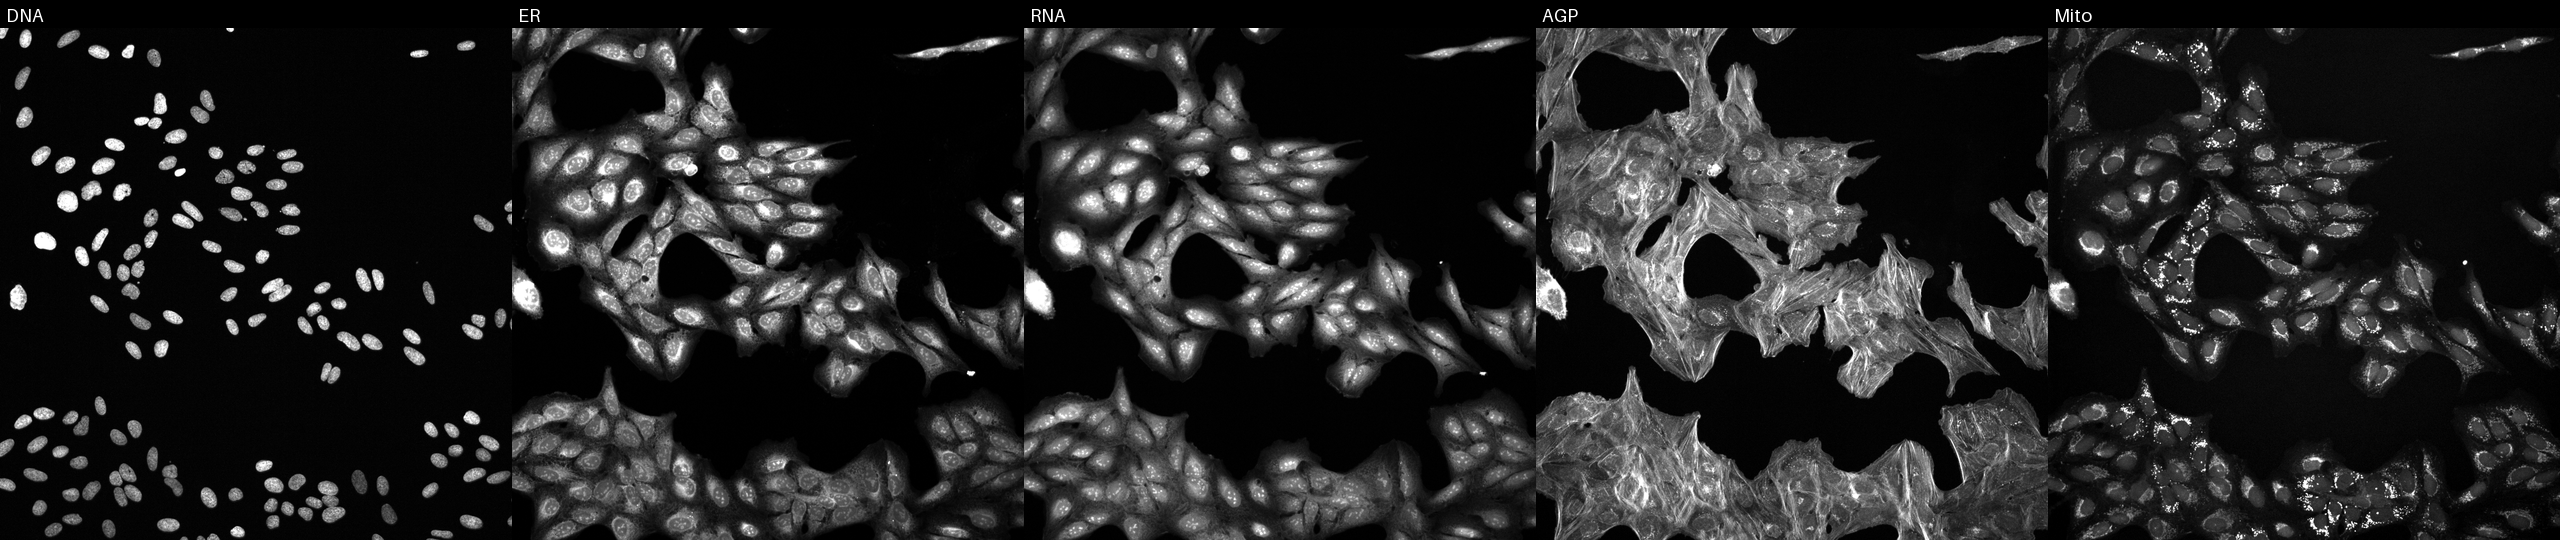
Five-channel Cell Painting image of U2OS cells exposed to a small-molecule compound (JUMP id JCP2022_002795). From left to right: DNA (nuclei); ER (endoplasmic reticulum); RNA (nucleoli and cytoplasmic RNA); AGP (actin cytoskeleton, Golgi, and plasma membrane); Mito (mitochondria). Source 6, plate 110000293082, well M14.